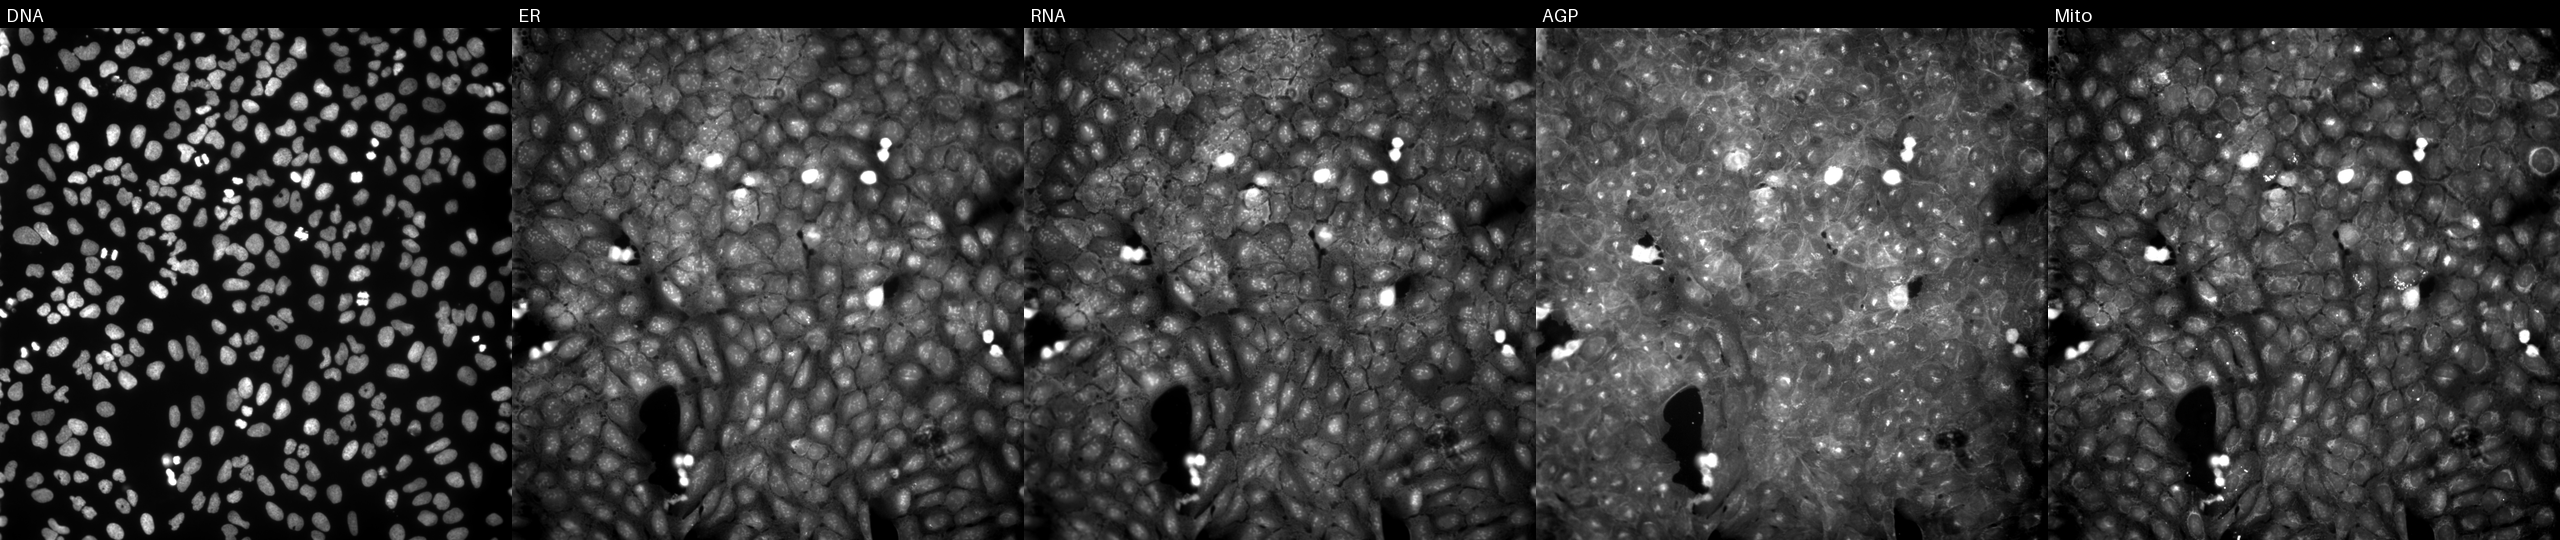
U2OS cells, Cell Painting assay, exposed to a small-molecule compound (InChIKey FPUMLNPRZCQJCC-UHFFFAOYSA-N) [SMILES: Cc1cc(C)cc(N(CC(=O)Nc2c(C)n(C)n(-c3ccccc3)c2=O)S(C)(=O)=O)c1] (JUMP id JCP2022_022188). Panels show, left to right, Hoechst 33342, concanavalin A, SYTO 14, phalloidin and WGA, MitoTracker. Each panel is percentile-stretched 16-bit fluorescence.